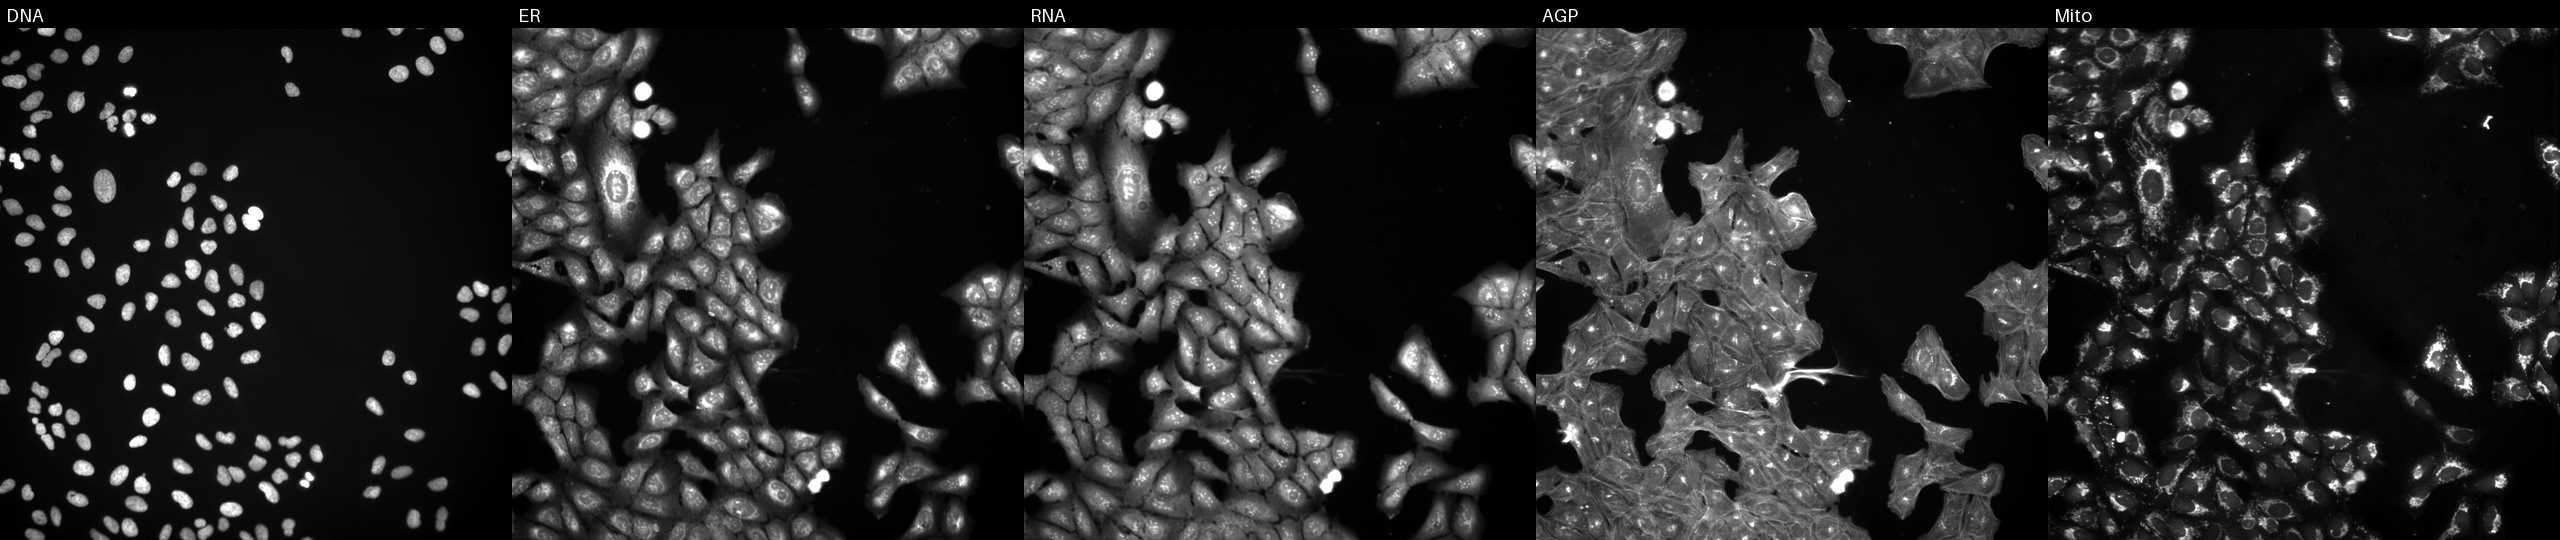
High-content fluorescence microscopy (Cell Painting). Cell line: U2OS. Perturbation: treated with a small-molecule compound (InChIKey LPAHKJMGDSJDRG-UHFFFAOYSA-N) (JUMP id JCP2022_050830). Panels show, left to right, DNA, ER, RNA, AGP, and Mito. Source 3, plate JCPQC053, well F09.